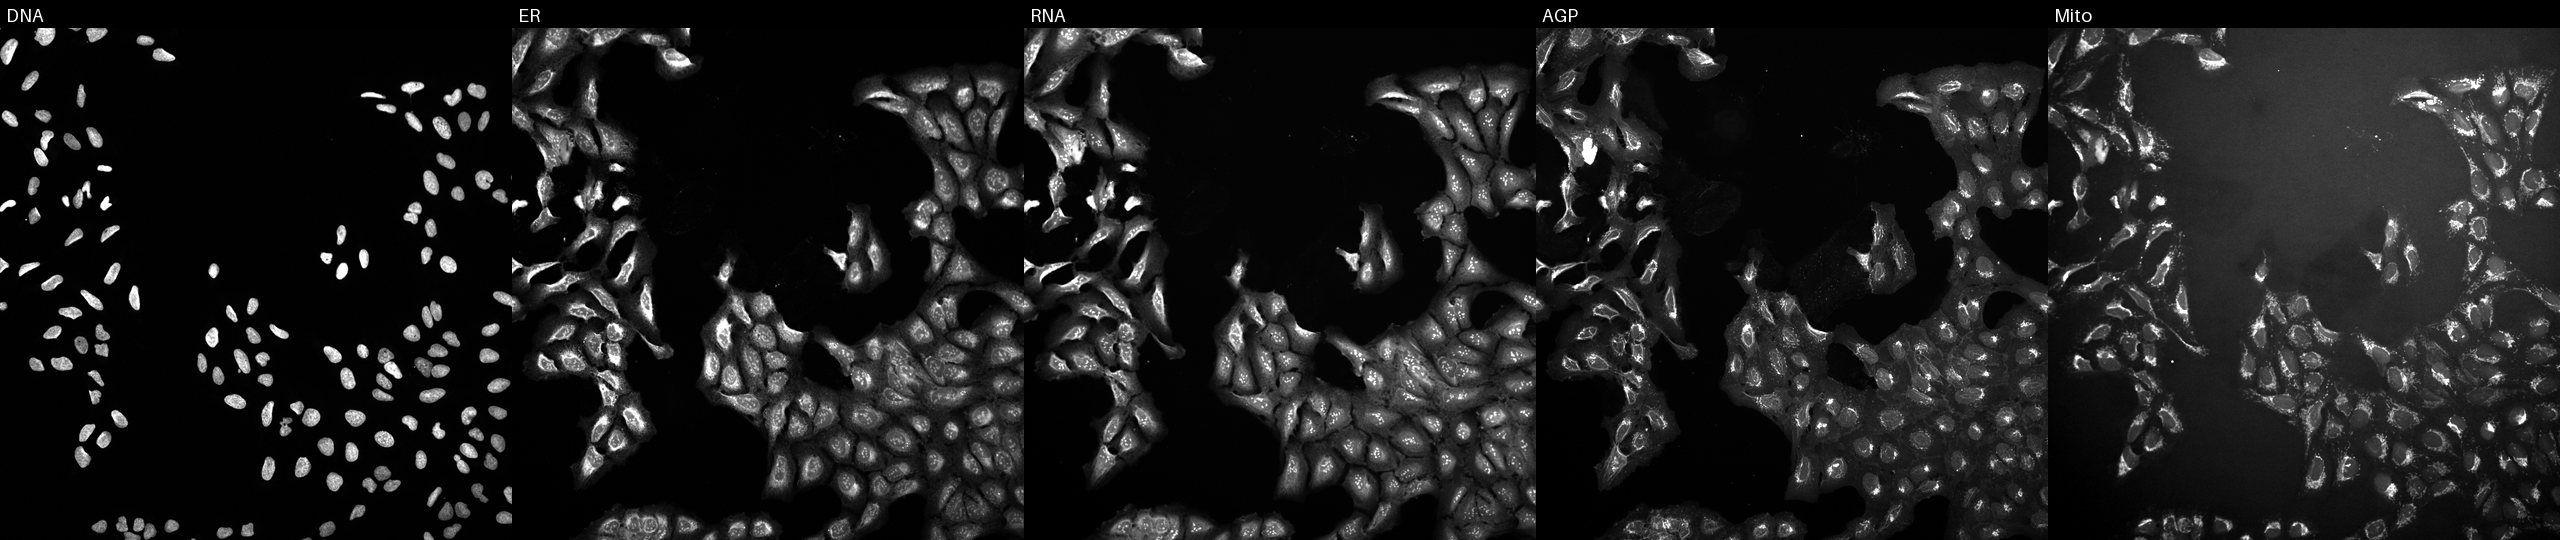
U2OS cells, Cell Painting assay, perturbed with a small-molecule compound (InChIKey BGVLELSCIHASRV-UHFFFAOYSA-N) (JUMP id JCP2022_006270). Channels (left→right): DNA, ER, RNA, AGP, and Mito. Each panel is percentile-stretched 16-bit fluorescence.